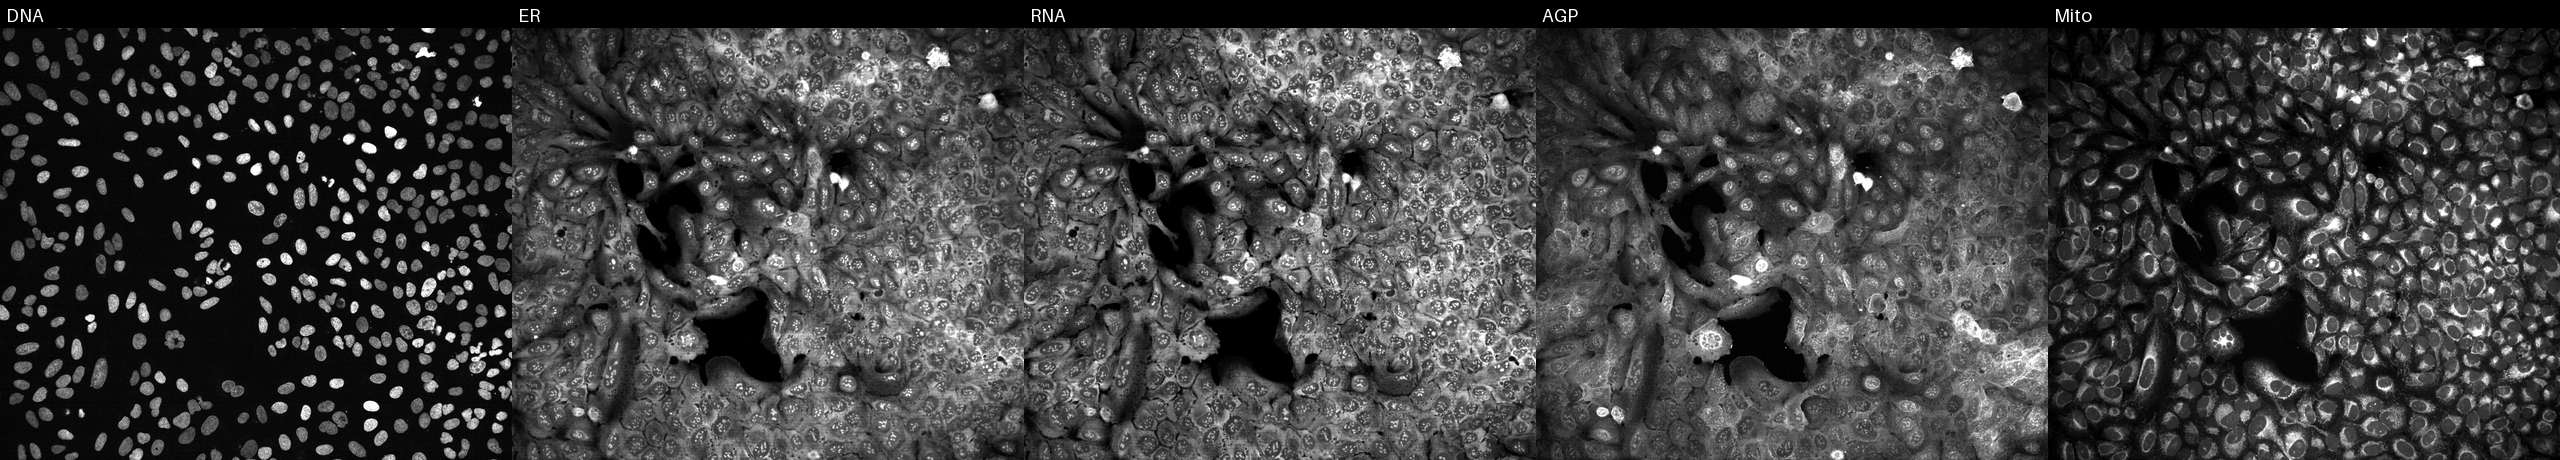
This image strip shows the five Cell Painting channels for a single field of U2OS cells following CRISPR knockout of ACYP1 (JUMP id JCP2022_800161). Channels (left→right): Hoechst 33342, concanavalin A, SYTO 14, phalloidin and WGA, MitoTracker.